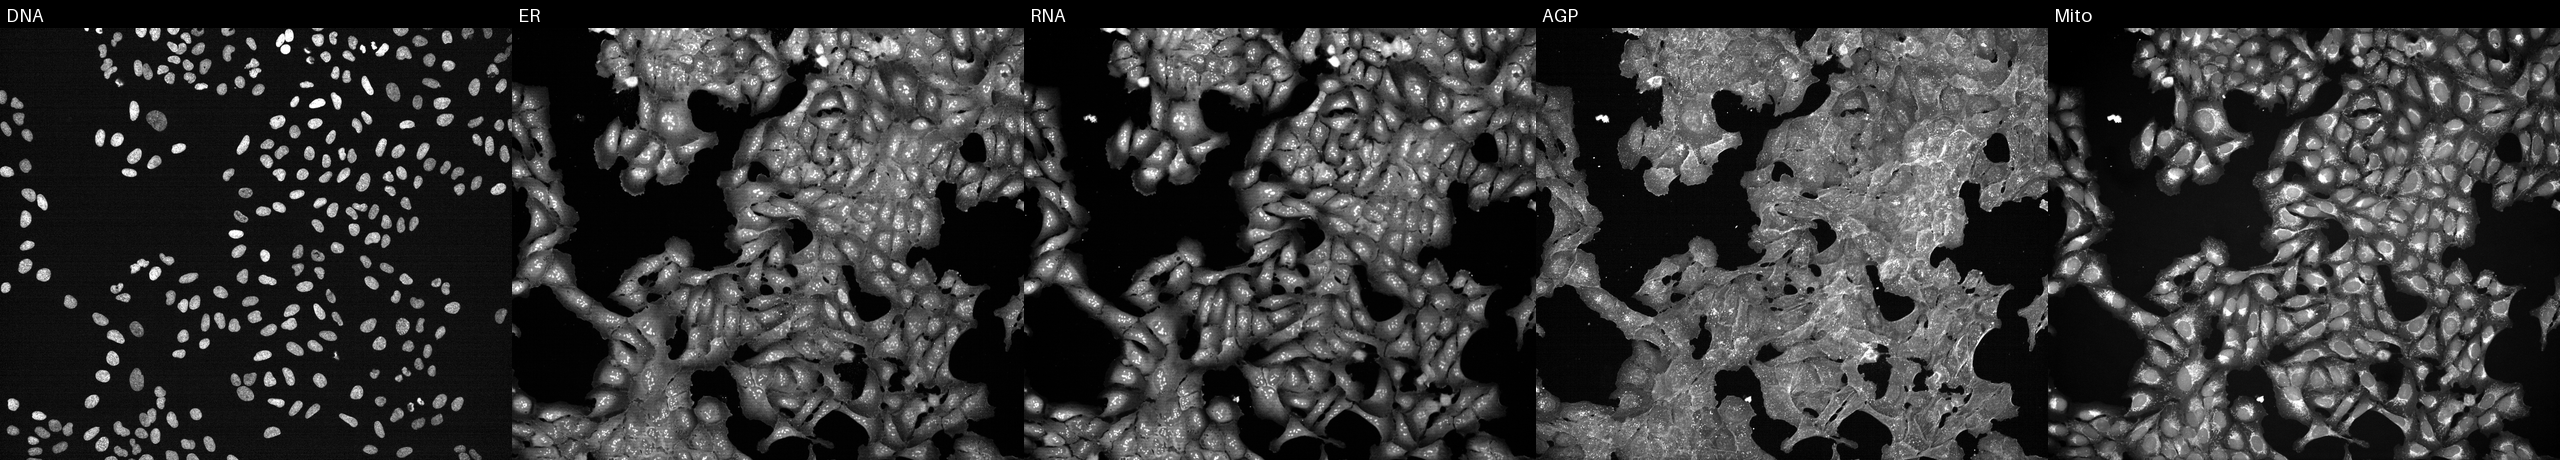
U2OS cells, Cell Painting assay, exposed to DMSO alone as a negative control. The five panels, left to right, show DNA, ER, RNA, AGP, and Mito. Each panel is percentile-stretched 16-bit fluorescence. Source 7, plate CP2-SC1-25, well F14.